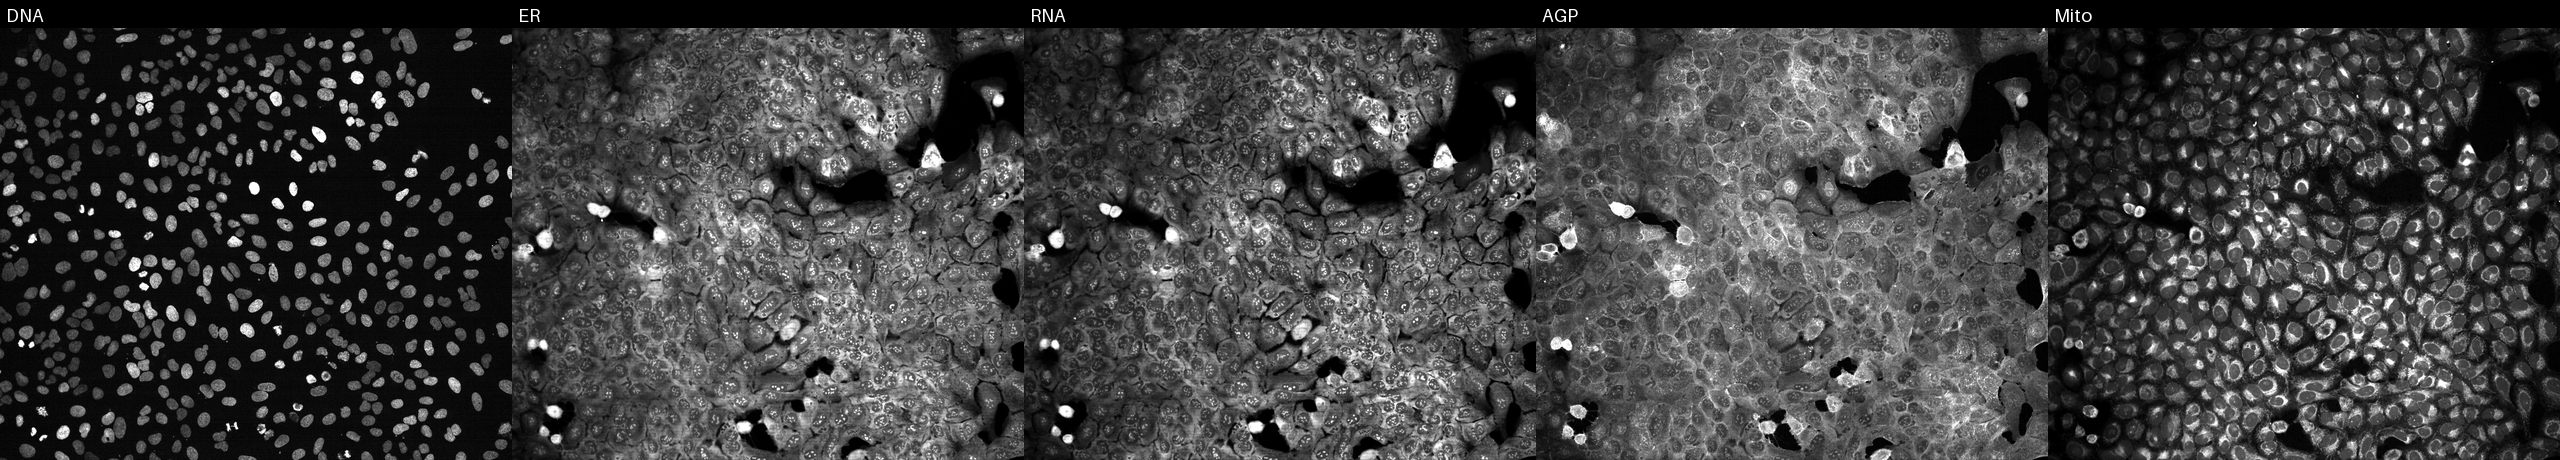
High-content fluorescence microscopy (Cell Painting). Cell line: U2OS. Perturbation: CRISPR-edited to disrupt EIF4E3 (JUMP id JCP2022_802072). Panels show, left to right, DNA (nuclei); ER (endoplasmic reticulum); RNA (nucleoli and cytoplasmic RNA); AGP (actin cytoskeleton, Golgi, and plasma membrane); Mito (mitochondria).